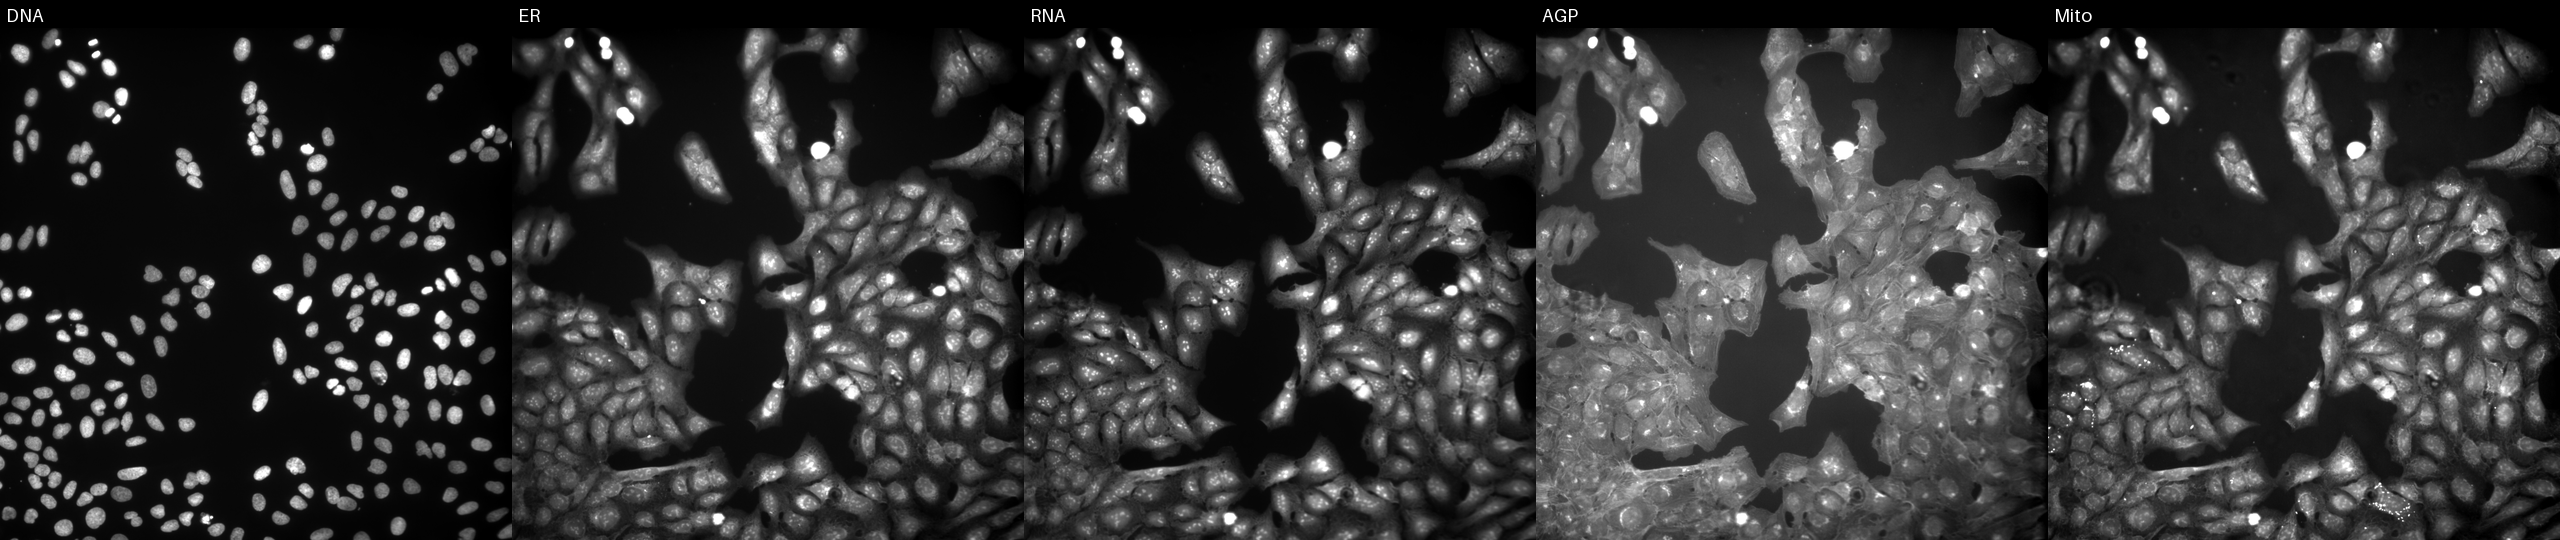
JUMP Cell Painting — COMPOUND plate. U2OS cells treated with TC-S-7004 (positive-control compound). Panels show, left to right, DNA (nuclei); ER (endoplasmic reticulum); RNA (nucleoli and cytoplasmic RNA); AGP (actin cytoskeleton, Golgi, and plasma membrane); Mito (mitochondria).